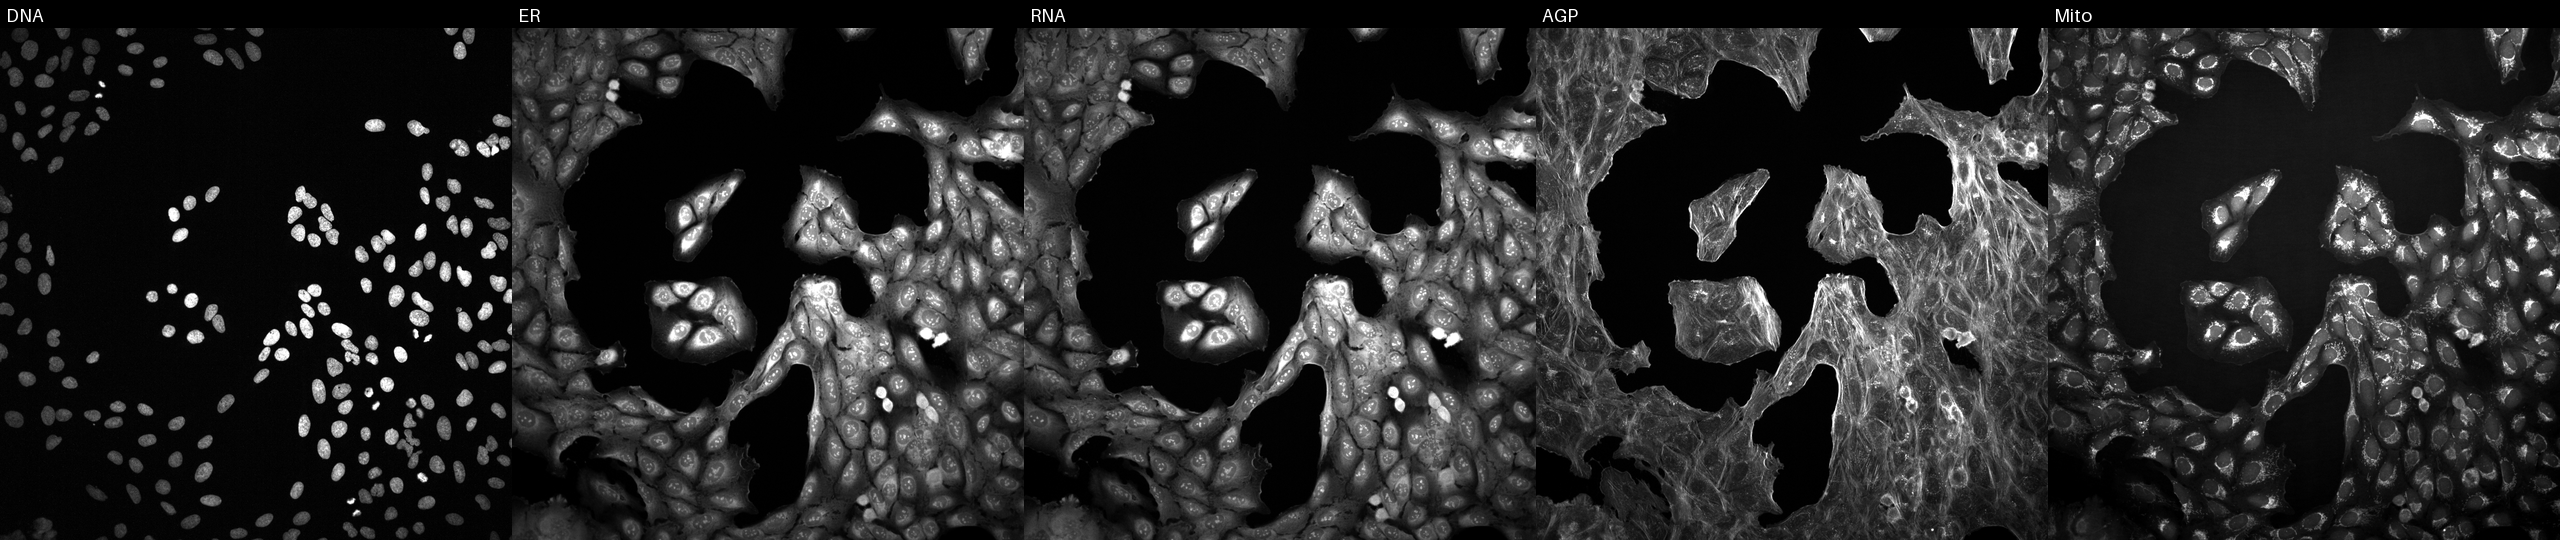
High-content fluorescence microscopy (Cell Painting). Cell line: U2OS. Perturbation: perturbed with a small-molecule compound (InChIKey ONIBWKKTOPOVIA-UHFFFAOYSA-N) [SMILES: O=C(O)C1CCCN1] (JUMP id JCP2022_064903). Channels (left→right): DNA, ER, RNA, AGP, and Mito. Source 2, plate 1053597936, well M02.